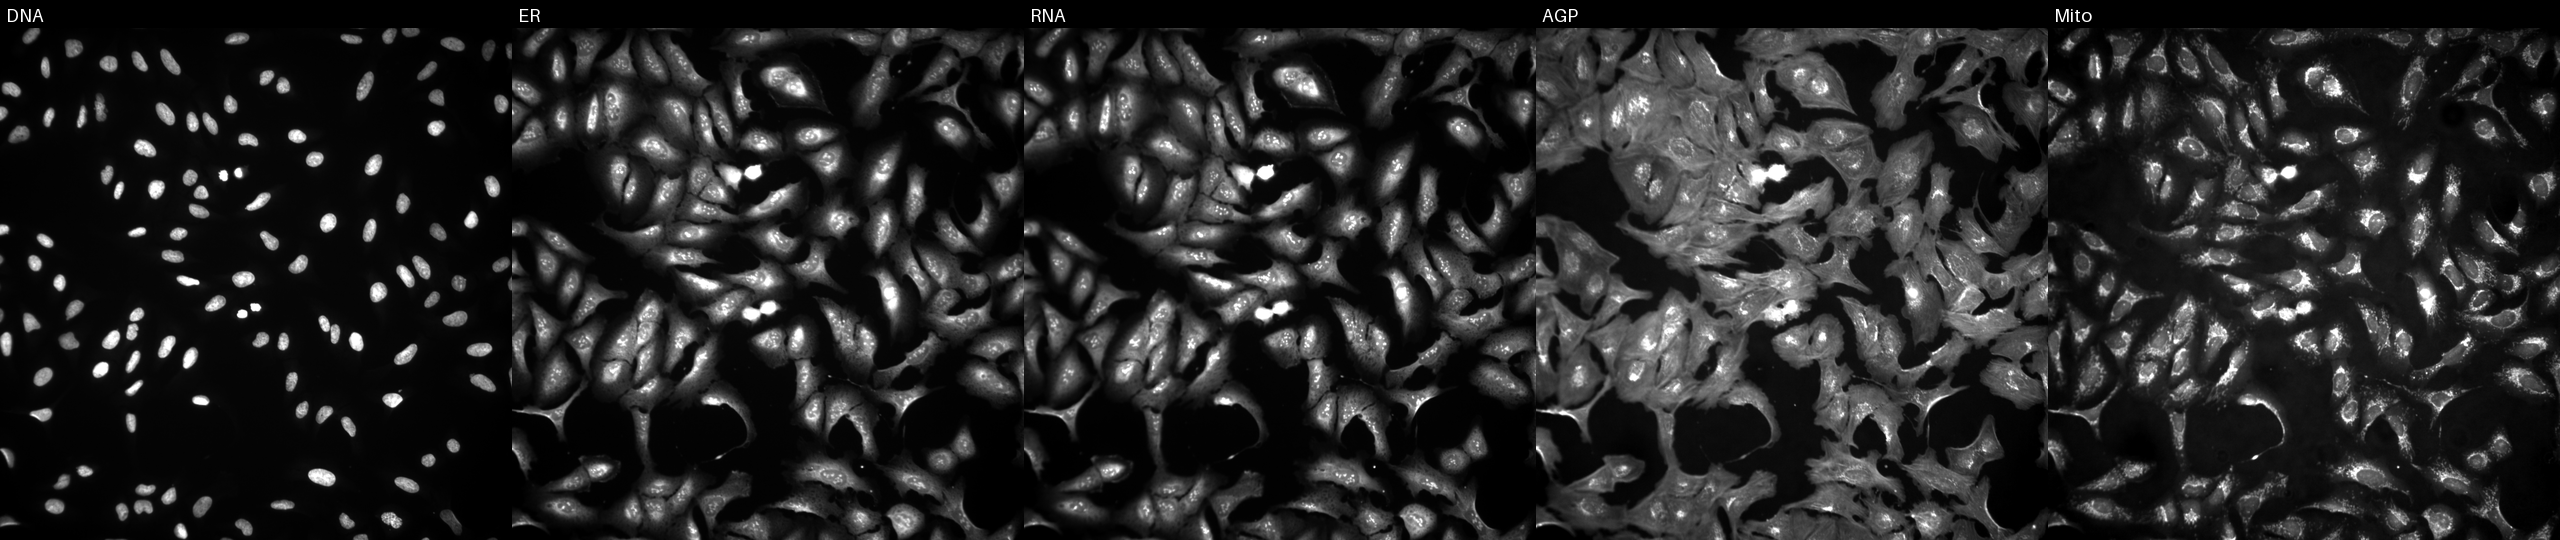
JUMP Cell Painting — ORF plate. U2OS cells transduced with an ORF construct for PSMD12 (JUMP id JCP2022_901244). Channels (left→right): DNA (nuclei); ER (endoplasmic reticulum); RNA (nucleoli and cytoplasmic RNA); AGP (actin cytoskeleton, Golgi, and plasma membrane); Mito (mitochondria). Source 4, plate BR00124784, well C22.